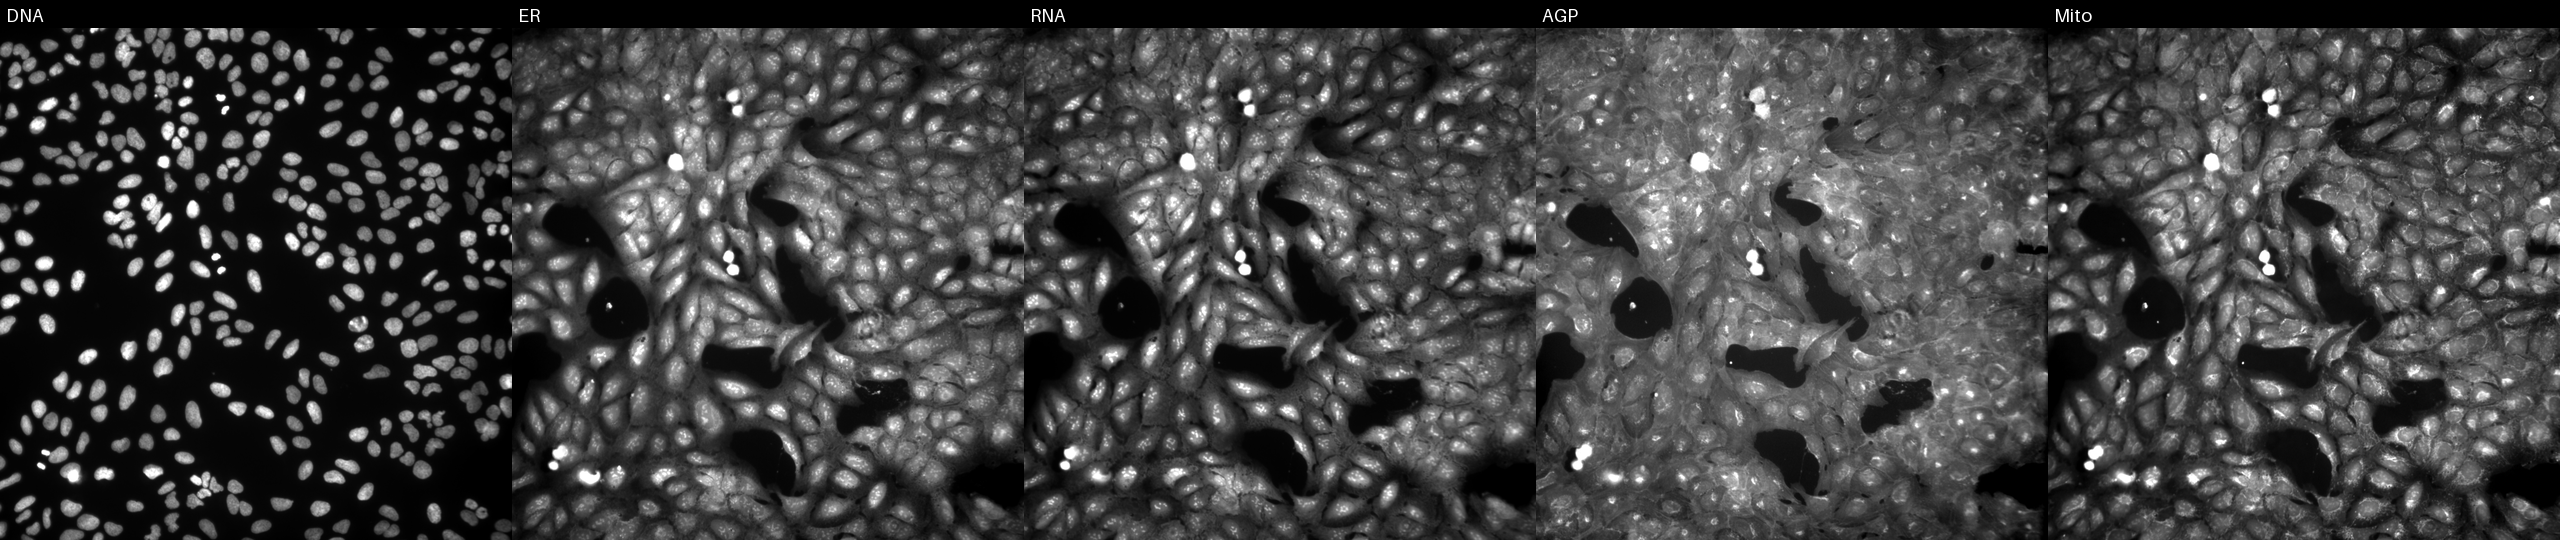
This image strip shows the five Cell Painting channels for a single field of U2OS cells perturbed with a small-molecule compound (InChIKey HJUWPHOBLUYMNU-UHFFFAOYSA-N). From left to right: DNA (nuclei); ER (endoplasmic reticulum); RNA (nucleoli and cytoplasmic RNA); AGP (actin cytoskeleton, Golgi, and plasma membrane); Mito (mitochondria).